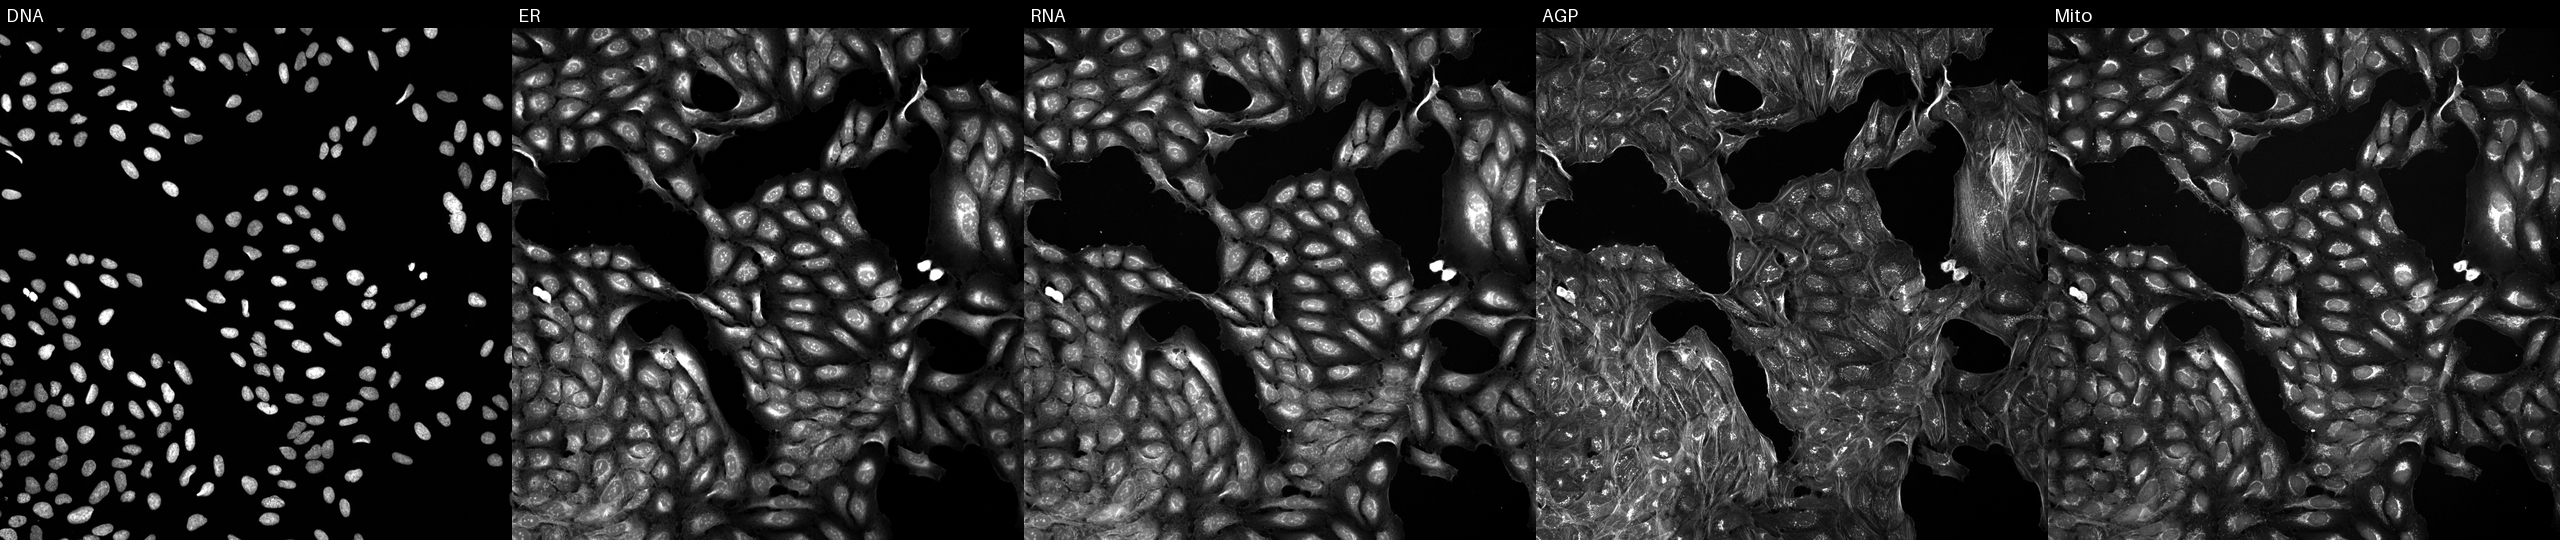
This image strip shows the five Cell Painting channels for a single field of U2OS cells treated with a small-molecule compound (InChIKey NXDILPQVSSWZPI-UHFFFAOYSA-N) (JUMP id JCP2022_061956). The five panels, left to right, show Hoechst 33342, concanavalin A, SYTO 14, phalloidin and WGA, MitoTracker. Source 5, plate APTJUM105, well A22.